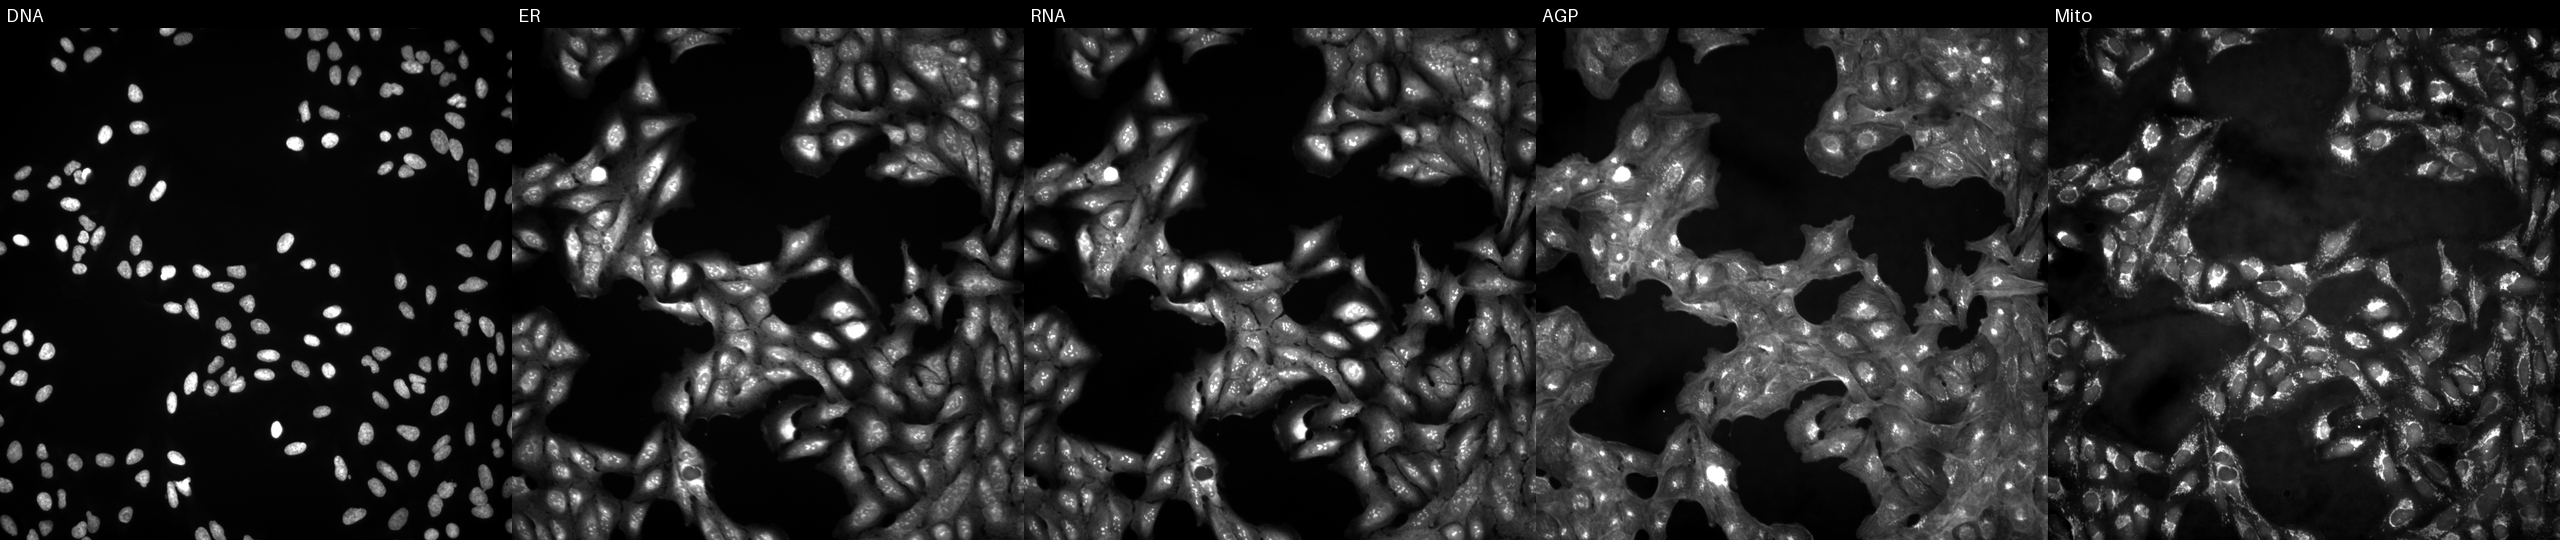
This image strip shows the five Cell Painting channels for a single field of U2OS cells in an empty control well (no perturbation) (JUMP id JCP2022_999999). From left to right: DNA (nuclei); ER (endoplasmic reticulum); RNA (nucleoli and cytoplasmic RNA); AGP (actin cytoskeleton, Golgi, and plasma membrane); Mito (mitochondria).